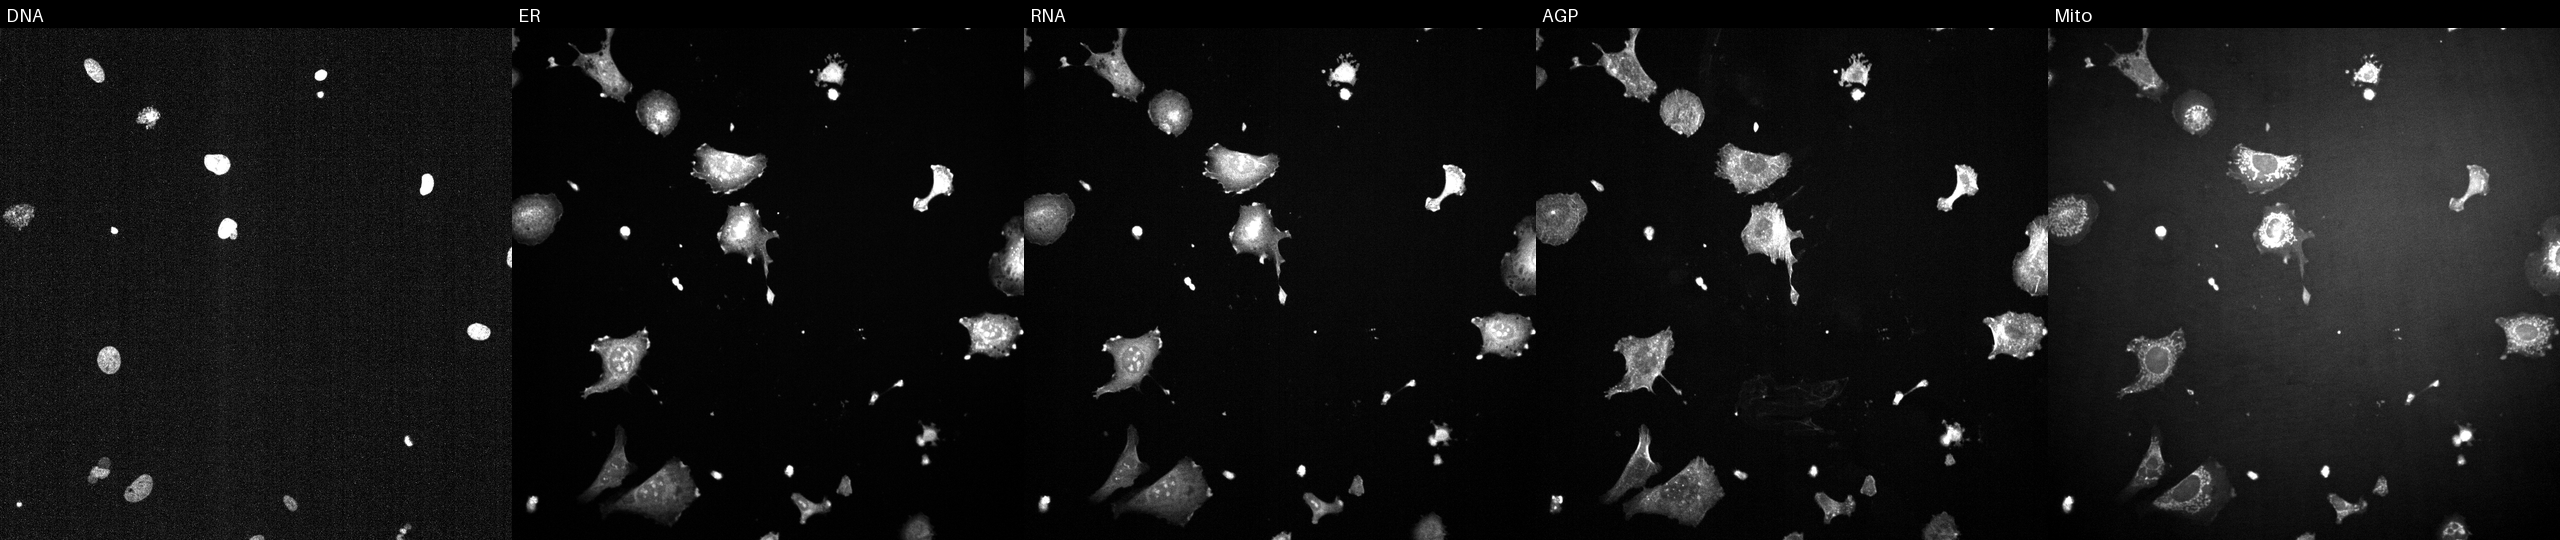
High-content fluorescence microscopy (Cell Painting). Cell line: U2OS. Perturbation: treated with a small-molecule compound (InChIKey MTJHLONVHHPNSI-UHFFFAOYSA-N) (JUMP id JCP2022_056401). Panels show, left to right, DNA, ER, RNA, AGP, and Mito. Source 2, plate 1053599503, well M15.